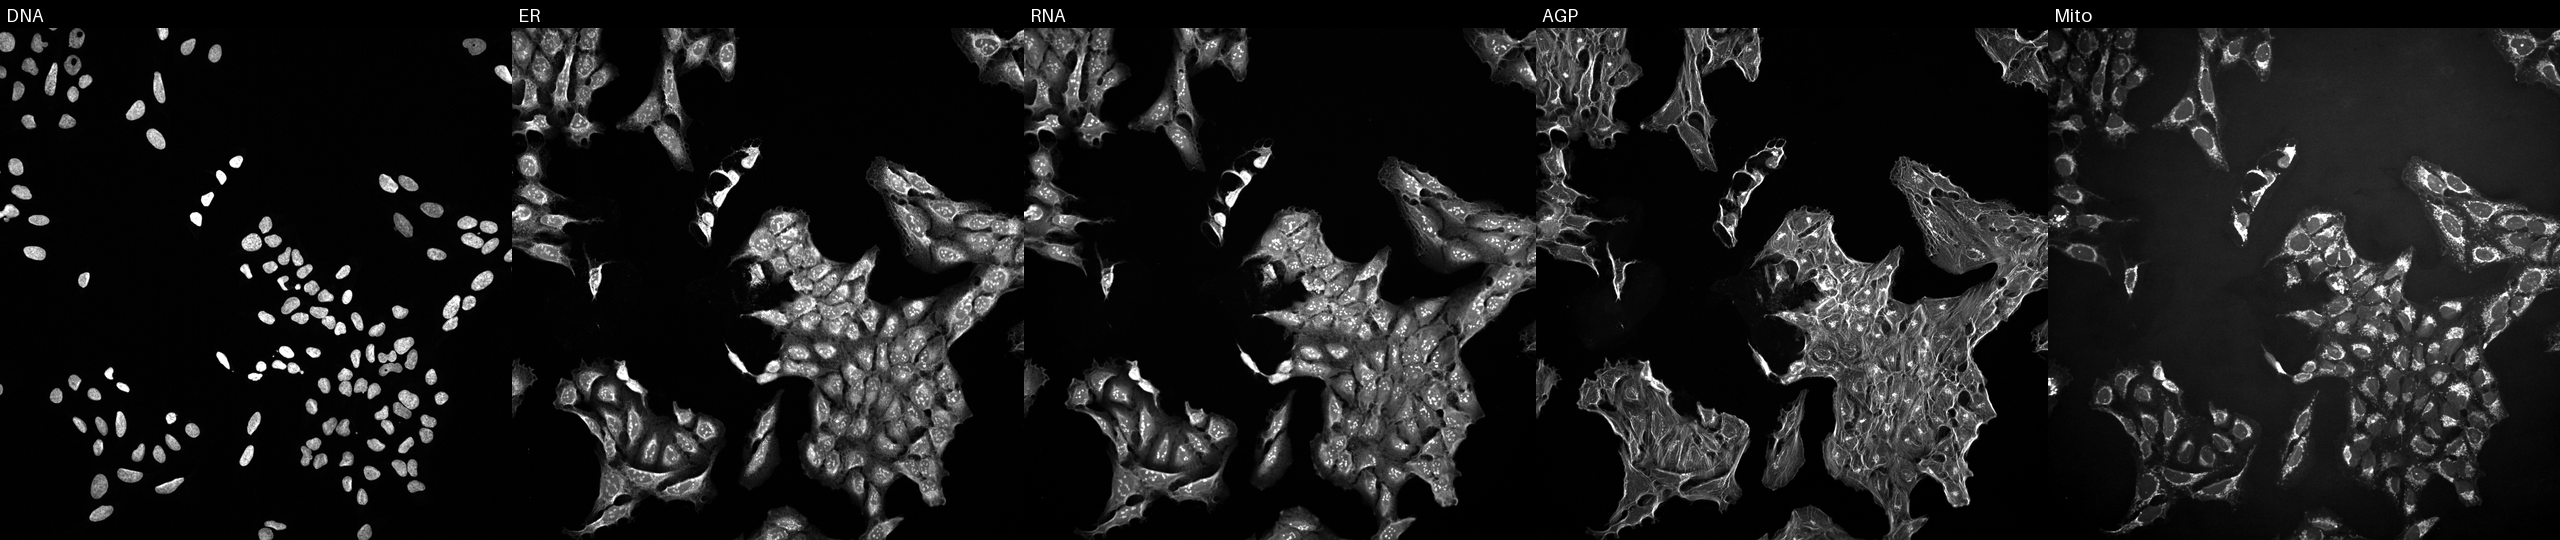
Channels (left→right): DNA (nuclei); ER (endoplasmic reticulum); RNA (nucleoli and cytoplasmic RNA); AGP (actin cytoskeleton, Golgi, and plasma membrane); Mito (mitochondria). U2OS osteosarcoma cells exposed to a small-molecule compound (InChIKey NXNKJLOEGWSJGI-UHFFFAOYSA-N). Cell Painting assay, JUMP-CP dataset. Source 10, plate Dest210726-160150, well P08.